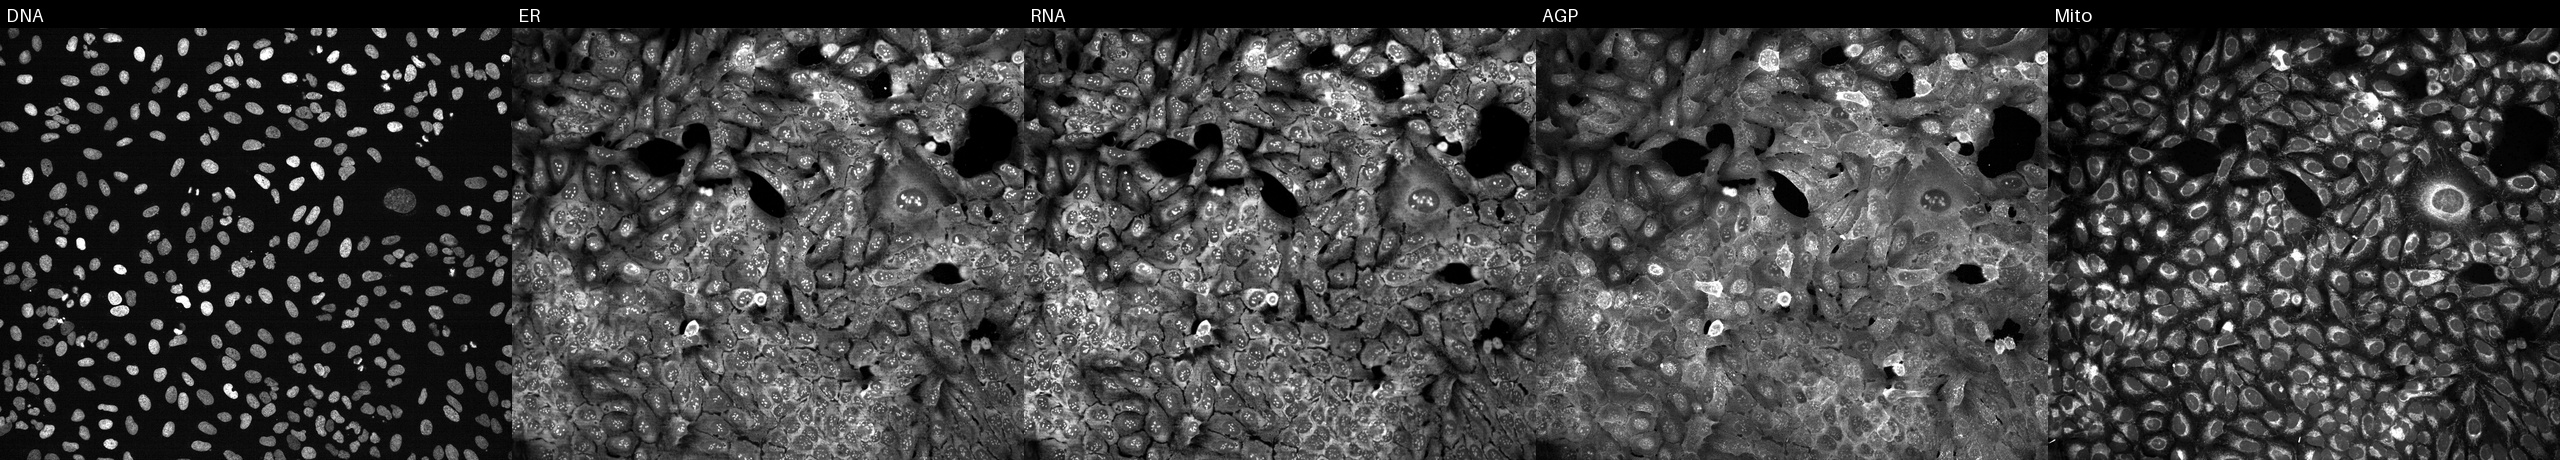
This image strip shows the five Cell Painting channels for a single field of U2OS cells with PCYOX1 knocked out by CRISPR. Channels (left→right): DNA, ER, RNA, AGP, and Mito.